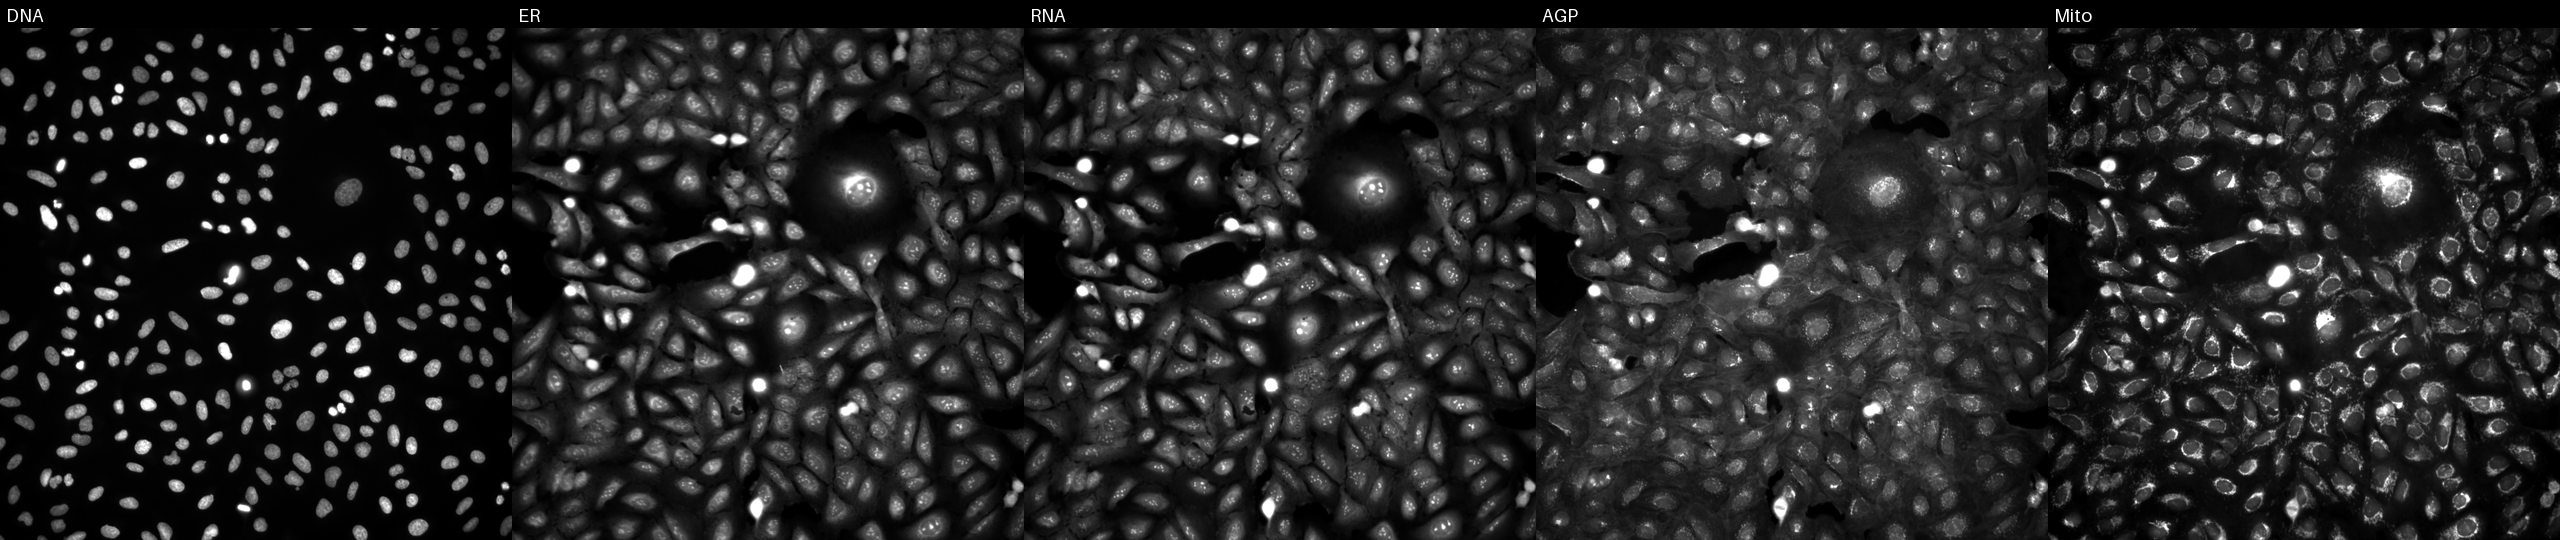
Five-channel Cell Painting image of U2OS cells in an empty control well (no perturbation). From left to right: DNA (nuclei); ER (endoplasmic reticulum); RNA (nucleoli and cytoplasmic RNA); AGP (actin cytoskeleton, Golgi, and plasma membrane); Mito (mitochondria).